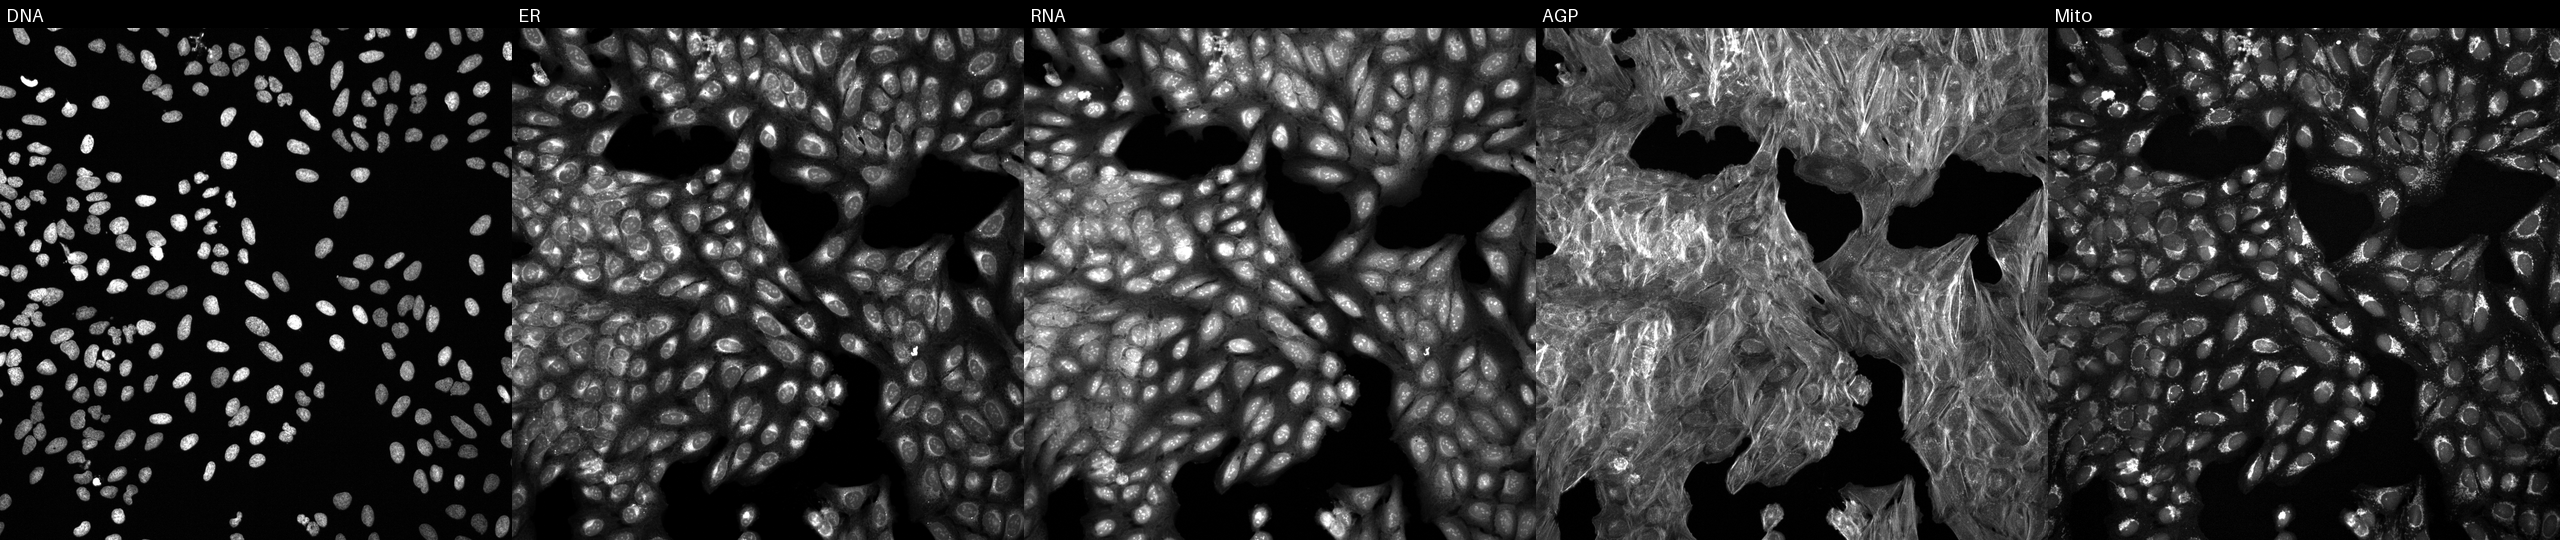
JUMP Cell Painting — TARGET2 plate. U2OS cells exposed to DMSO alone as a negative control (JUMP id JCP2022_033924). From left to right: Hoechst 33342, concanavalin A, SYTO 14, phalloidin and WGA, MitoTracker.